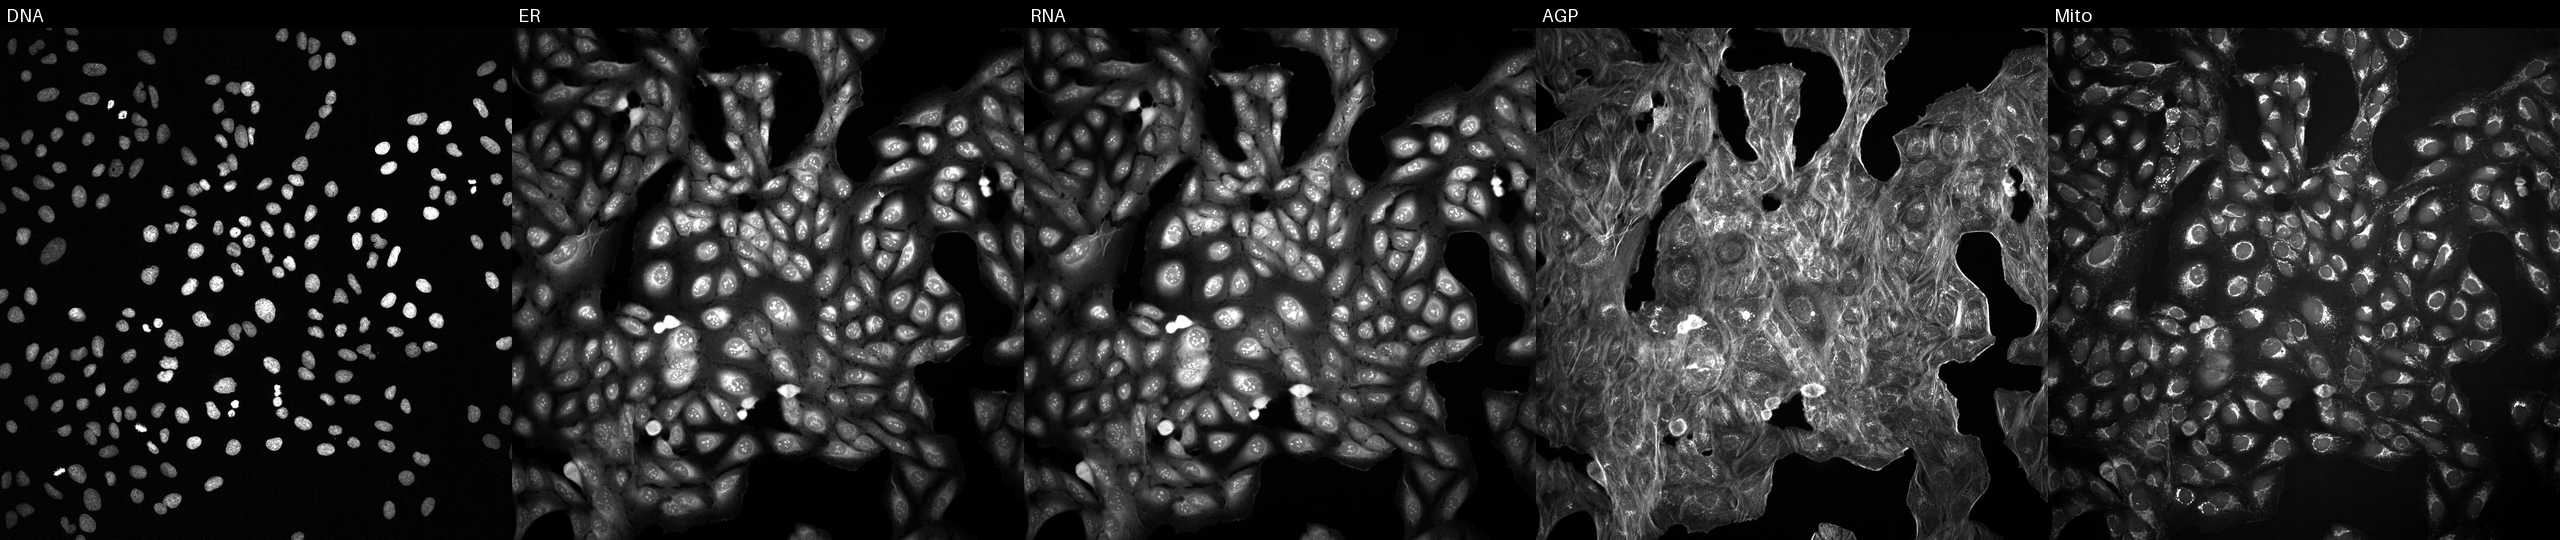
Five-channel Cell Painting image of U2OS cells with an unidentified perturbation (not annotated in JUMP metadata). From left to right: DNA (nuclei); ER (endoplasmic reticulum); RNA (nucleoli and cytoplasmic RNA); AGP (actin cytoskeleton, Golgi, and plasma membrane); Mito (mitochondria).